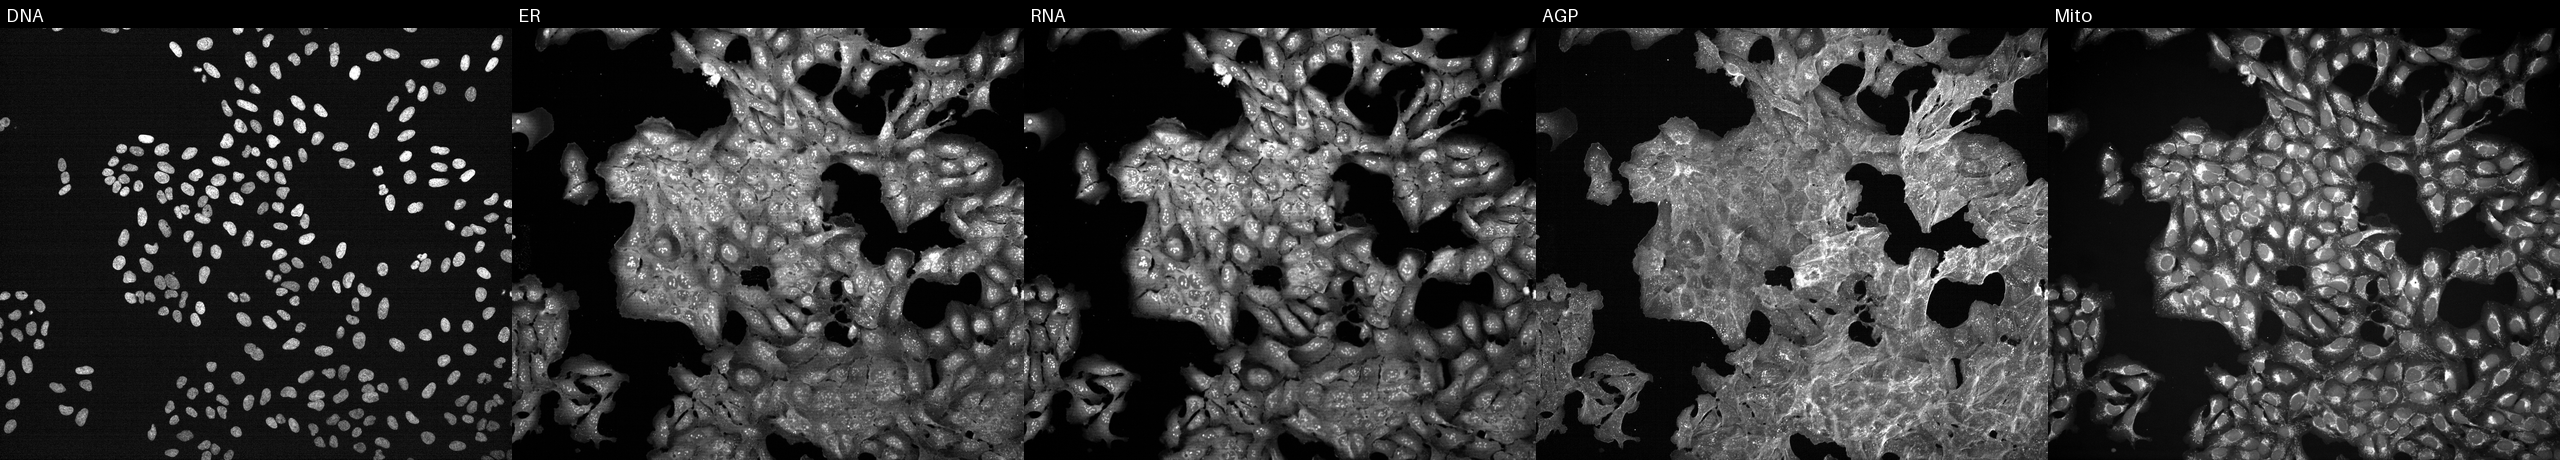
High-content fluorescence microscopy (Cell Painting). Cell line: U2OS. Perturbation: treated with DMSO vehicle only (negative control). Panels show, left to right, DNA (nuclei); ER (endoplasmic reticulum); RNA (nucleoli and cytoplasmic RNA); AGP (actin cytoskeleton, Golgi, and plasma membrane); Mito (mitochondria). Source 7, plate CP3-SC1-25, well M13.